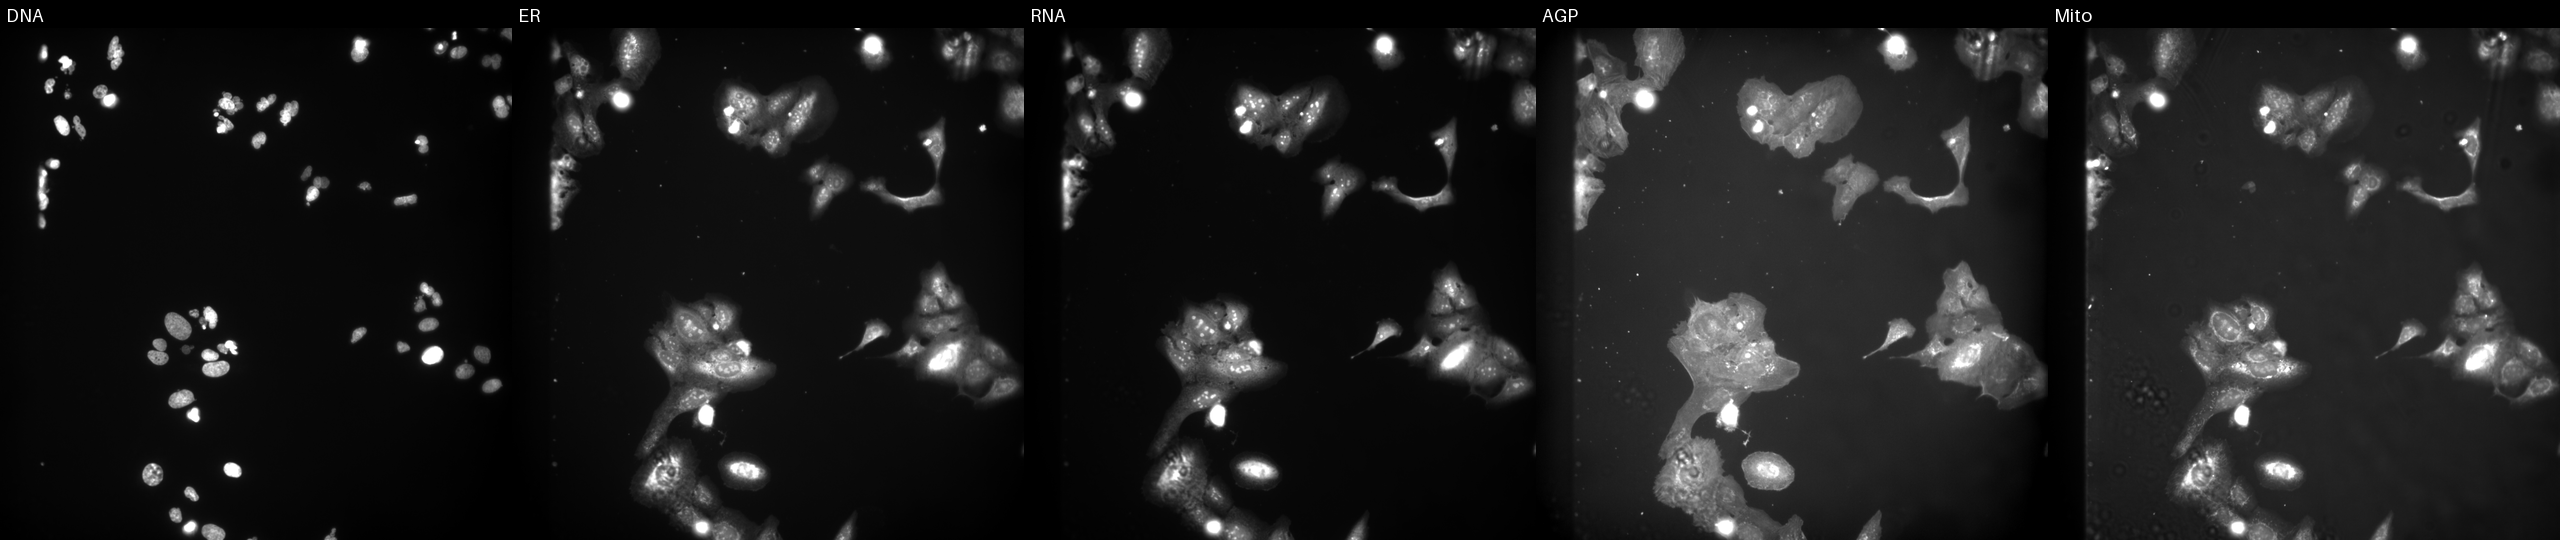
JUMP Cell Painting — COMPOUND plate. U2OS cells perturbed with a small-molecule compound (InChIKey GTUVJKCVOKQTIH-UHFFFAOYSA-N) [SMILES: CCc1ccc(S(=O)(=O)N(C(=O)c2ccncc2)c2ccc3oc(C)c(C(=O)OC)c3c2)cc1] (JUMP id JCP2022_027722). From left to right: Hoechst 33342, concanavalin A, SYTO 14, phalloidin and WGA, MitoTracker.